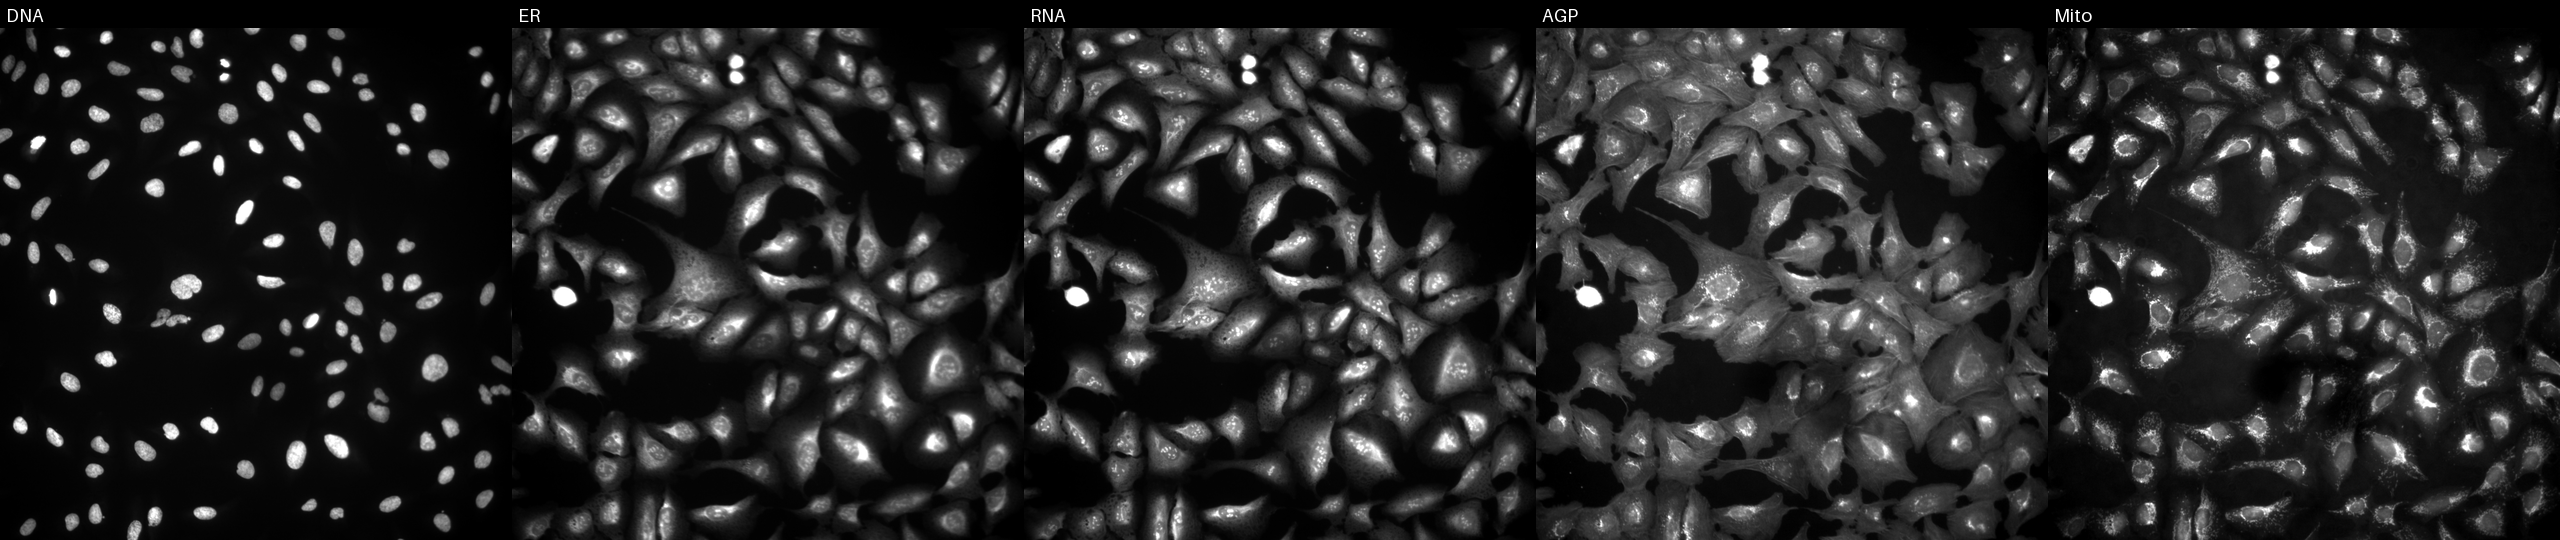
Five-channel Cell Painting image of U2OS cells transduced with an ORF construct for CCDC196. From left to right: Hoechst 33342, concanavalin A, SYTO 14, phalloidin and WGA, MitoTracker.